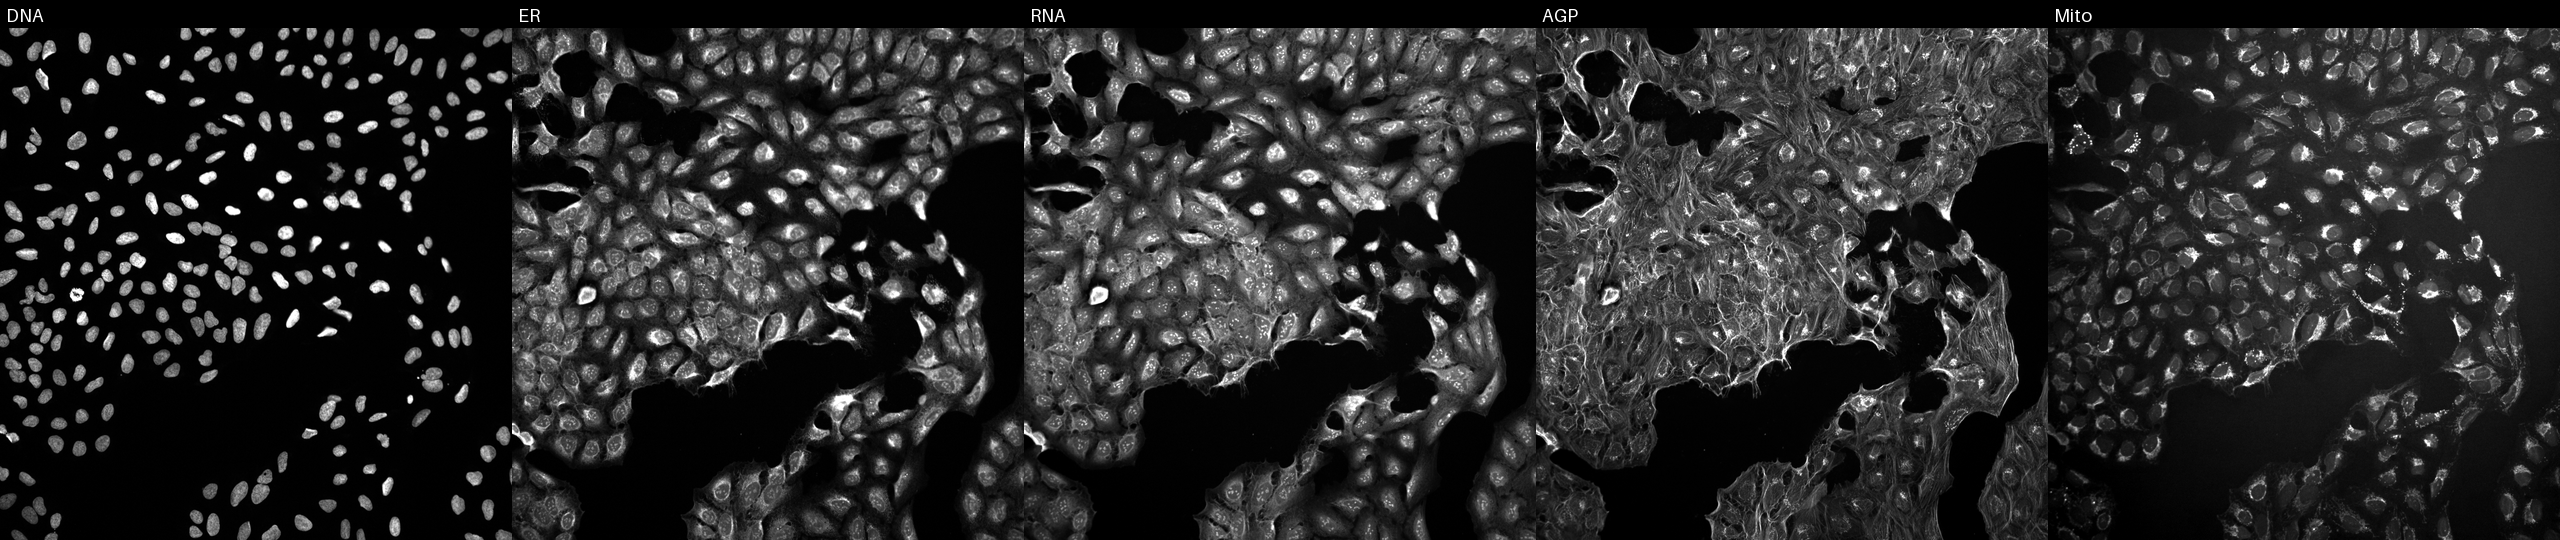
This image strip shows the five Cell Painting channels for a single field of U2OS cells untreated (empty-well control) (JUMP id JCP2022_999999). From left to right: DNA (nuclei); ER (endoplasmic reticulum); RNA (nucleoli and cytoplasmic RNA); AGP (actin cytoskeleton, Golgi, and plasma membrane); Mito (mitochondria).